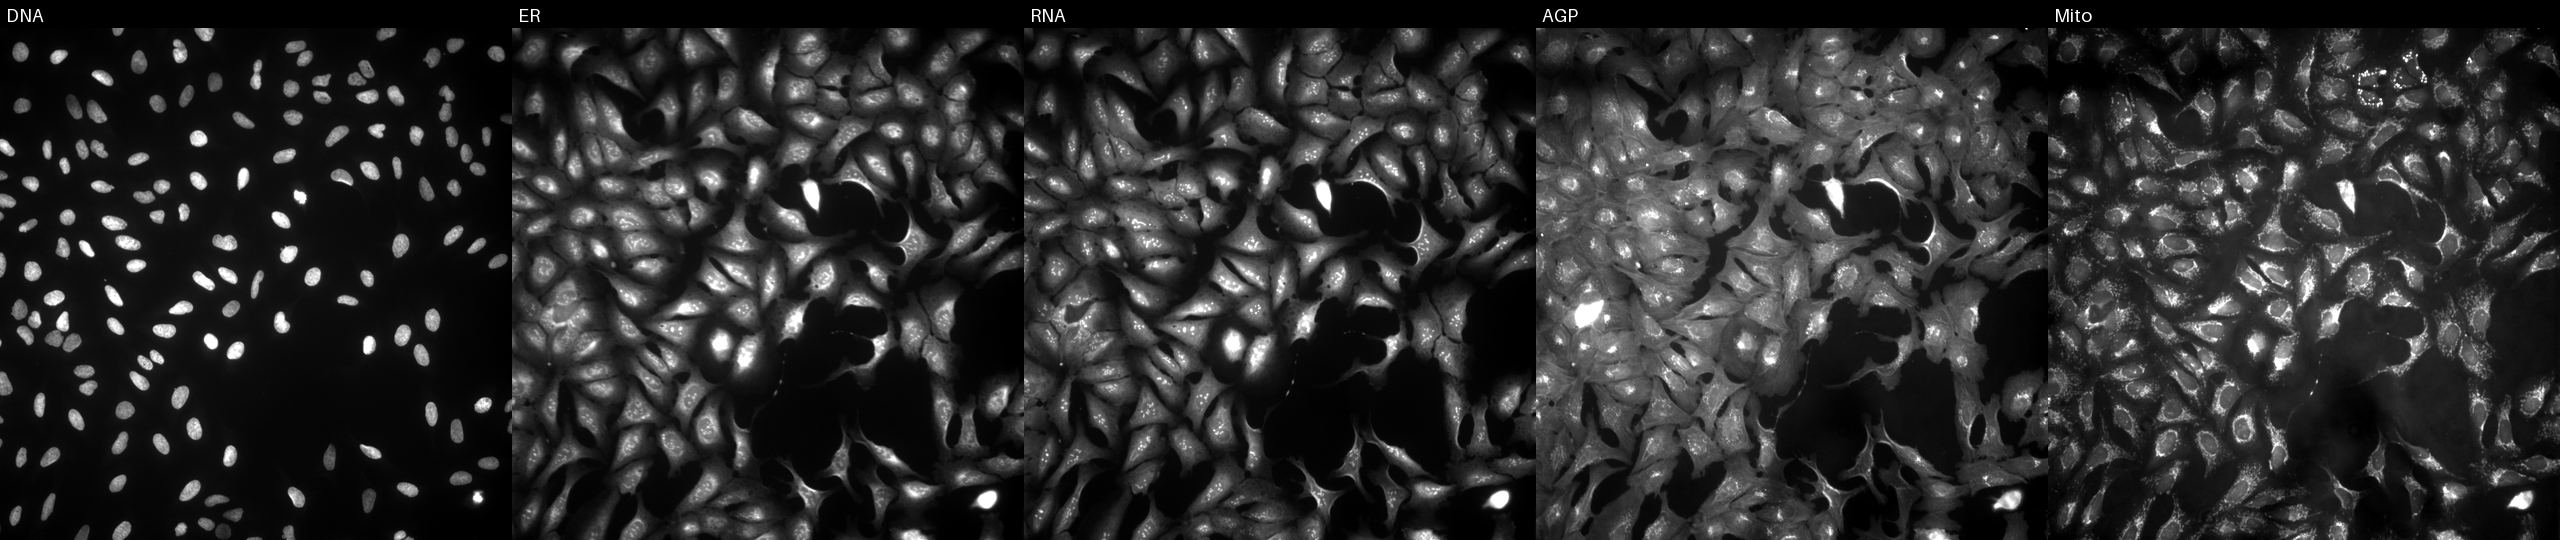
U2OS cells, Cell Painting assay, transduced with an ORF construct for SAXO1. The five panels, left to right, show Hoechst 33342, concanavalin A, SYTO 14, phalloidin and WGA, MitoTracker. Each panel is percentile-stretched 16-bit fluorescence. Source 4, plate BR00123506, well L01.